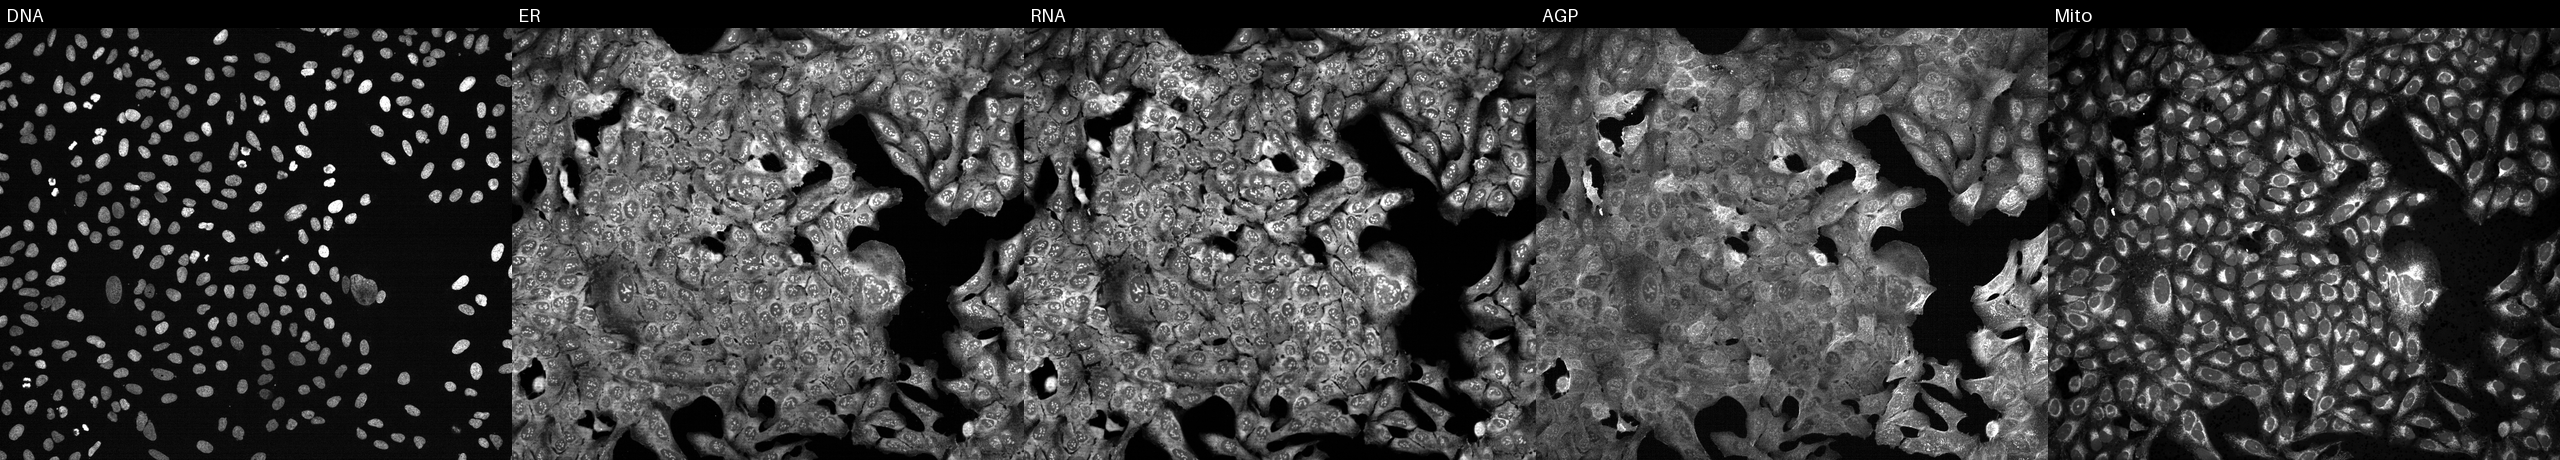
Panels show, left to right, DNA, ER, RNA, AGP, and Mito. U2OS osteosarcoma cells with SAMD4A knocked out by CRISPR (JUMP id JCP2022_806172). Cell Painting assay, JUMP-CP dataset.